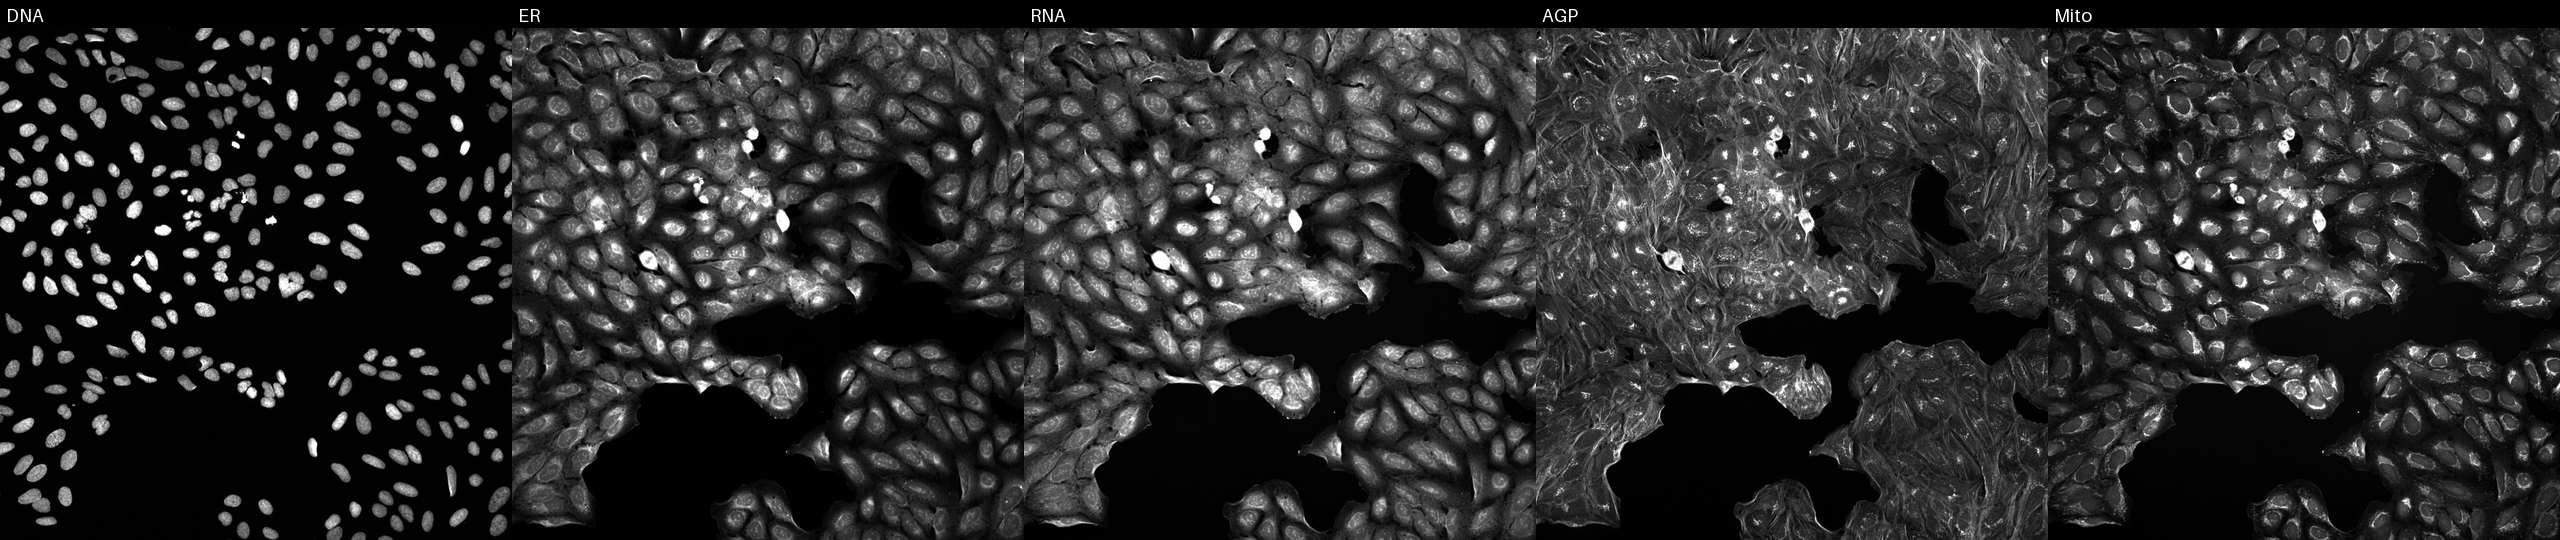
This image strip shows the five Cell Painting channels for a single field of U2OS cells exposed to a small-molecule compound (JUMP id JCP2022_073156). The five panels, left to right, show Hoechst 33342, concanavalin A, SYTO 14, phalloidin and WGA, MitoTracker.